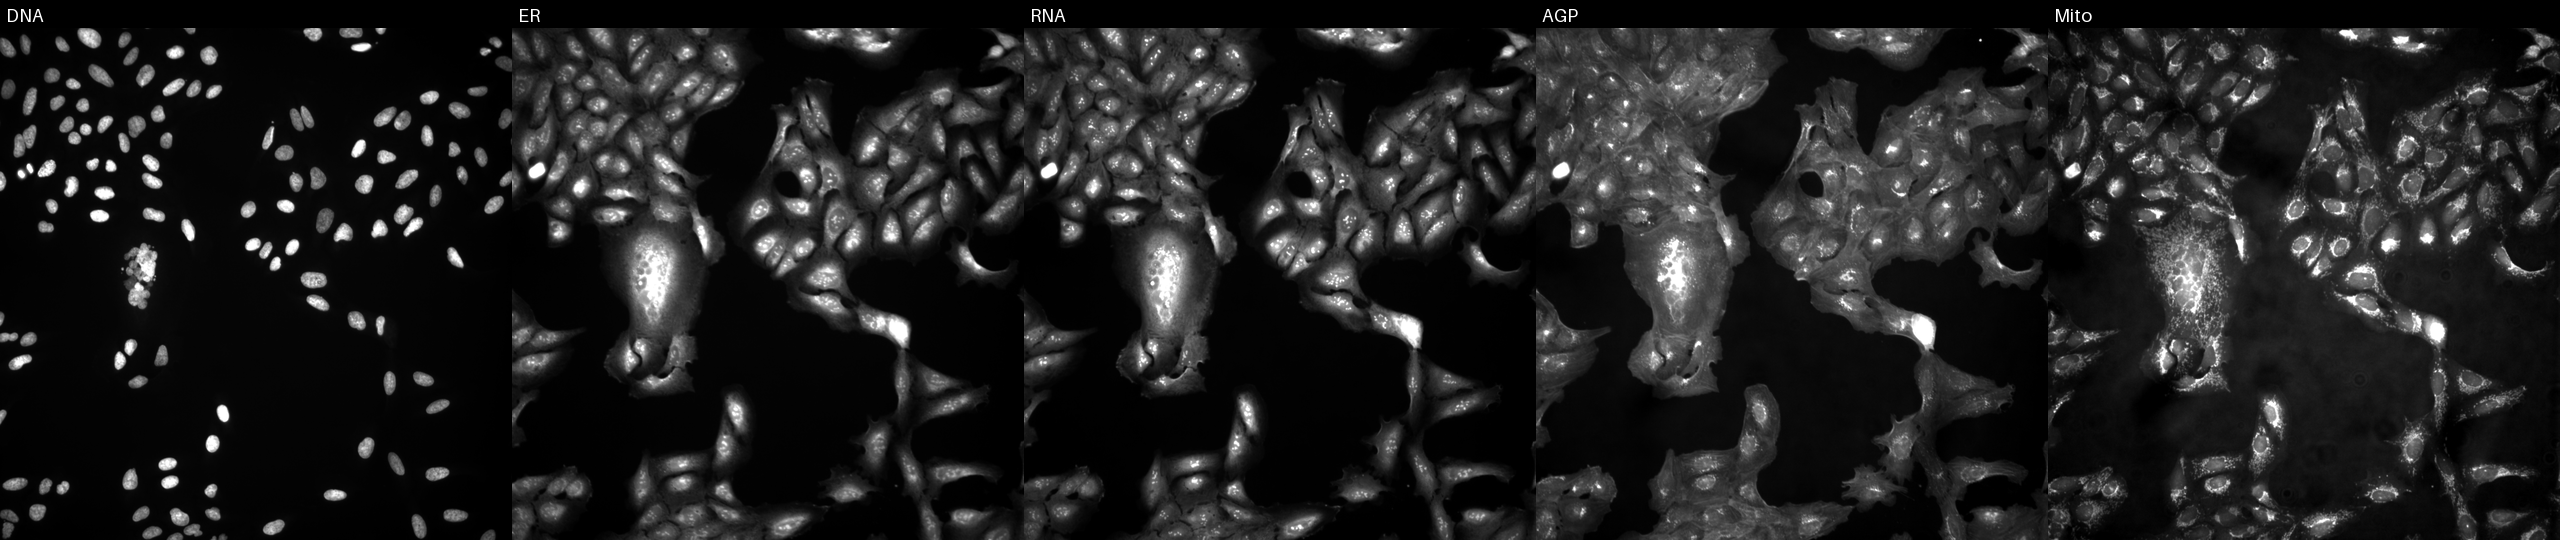
This image strip shows the five Cell Painting channels for a single field of U2OS cells untreated (empty-well control). The five panels, left to right, show DNA, ER, RNA, AGP, and Mito.